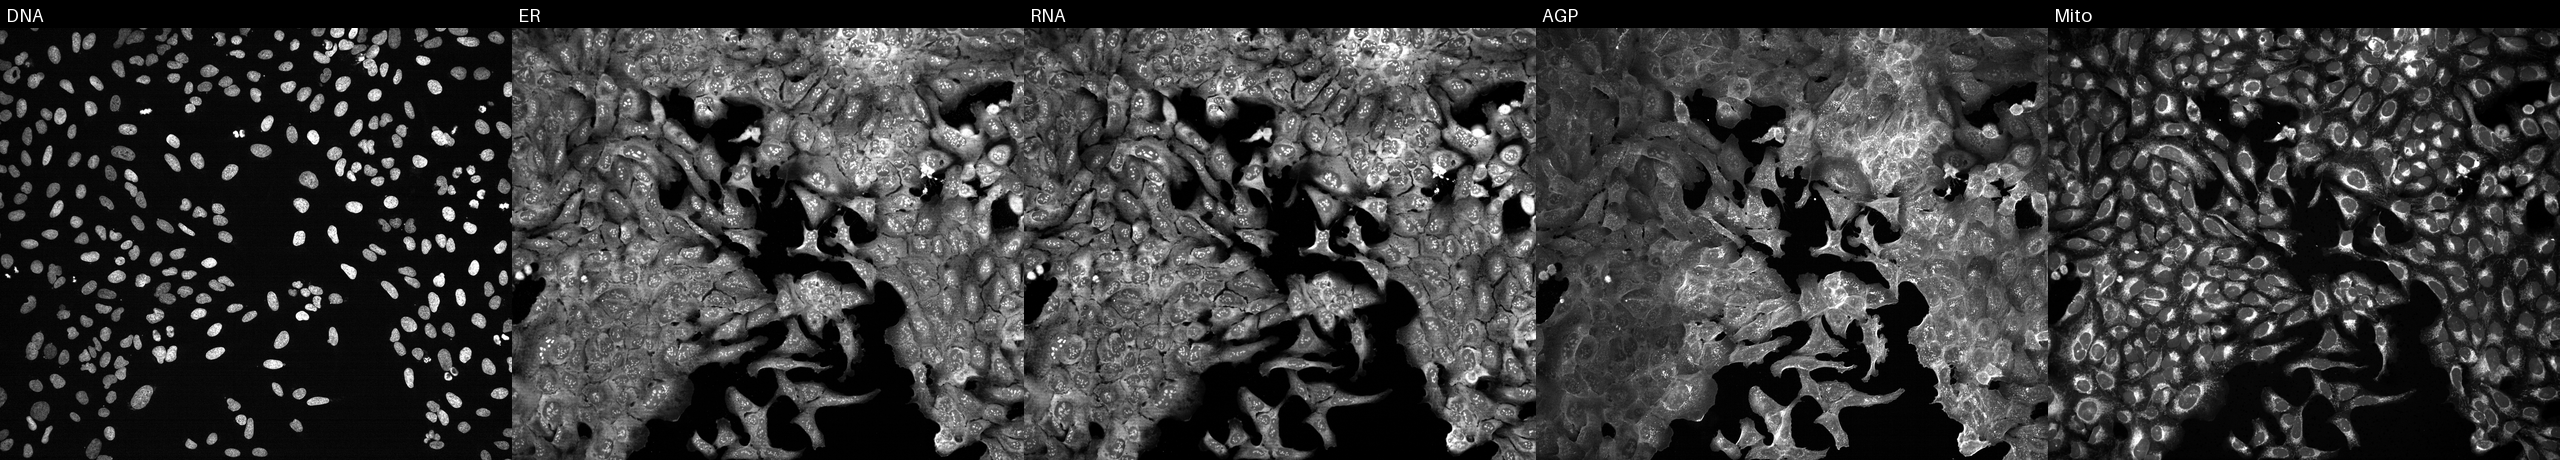
JUMP Cell Painting — CRISPR plate. U2OS cells CRISPR-edited to disrupt TINAG. Panels show, left to right, DNA (nuclei); ER (endoplasmic reticulum); RNA (nucleoli and cytoplasmic RNA); AGP (actin cytoskeleton, Golgi, and plasma membrane); Mito (mitochondria).